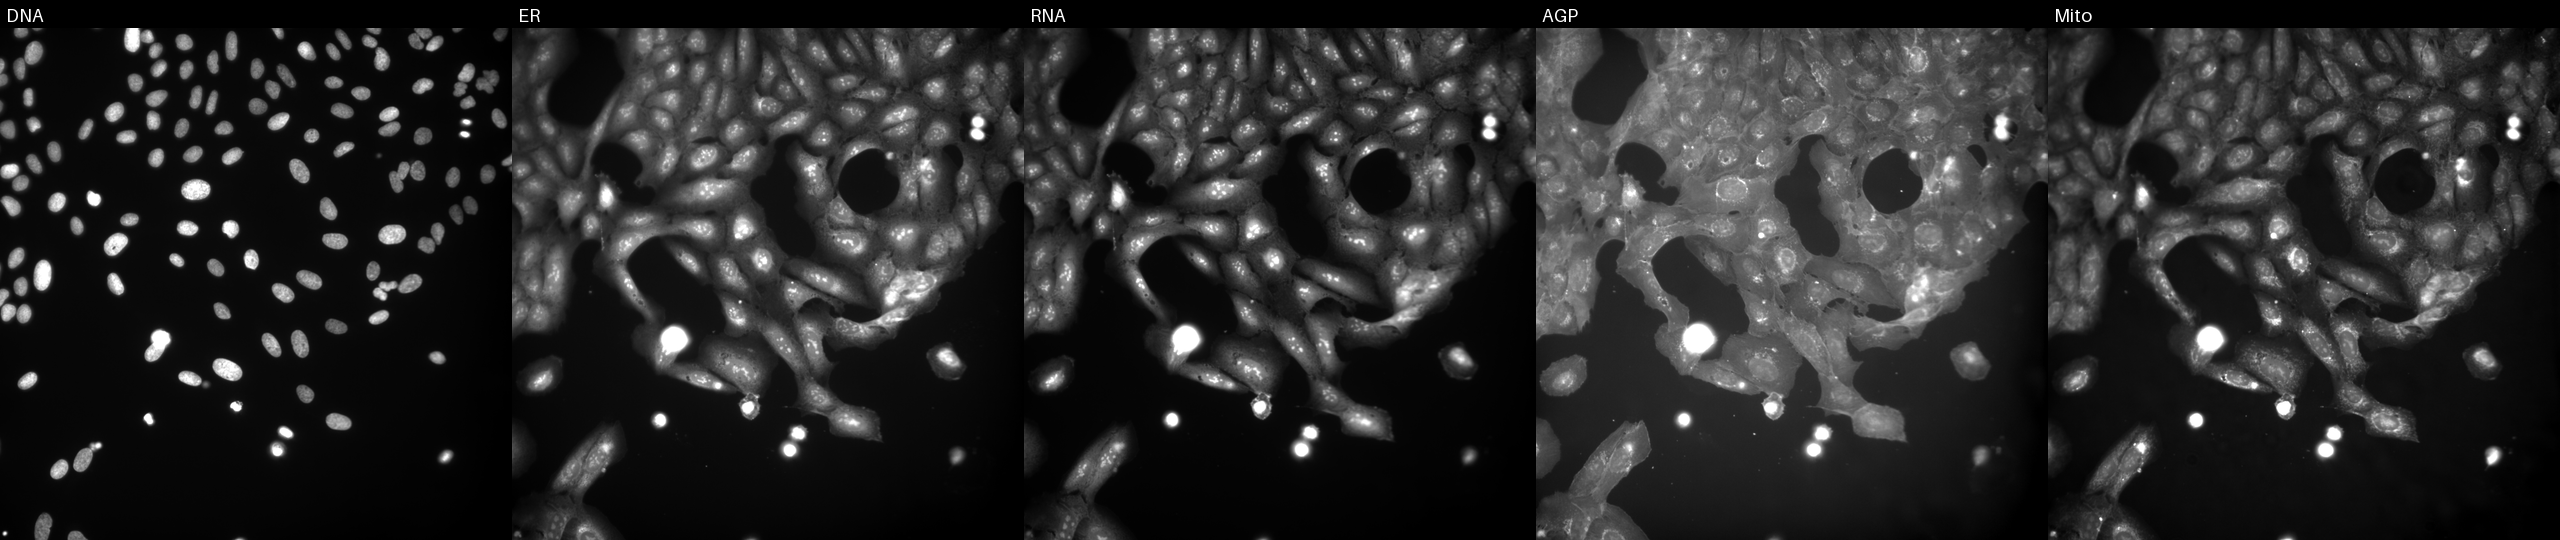
This image strip shows the five Cell Painting channels for a single field of U2OS cells treated with a small-molecule compound (InChIKey IDOMJIOORUVCPK-UHFFFAOYSA-N) [SMILES: CCOC(=O)c1c(N2C(=O)C=CC2=O)sc(C)c1C] (JUMP id JCP2022_034373). Panels show, left to right, Hoechst 33342, concanavalin A, SYTO 14, phalloidin and WGA, MitoTracker. Source 9, plate GR00003381, well T45.